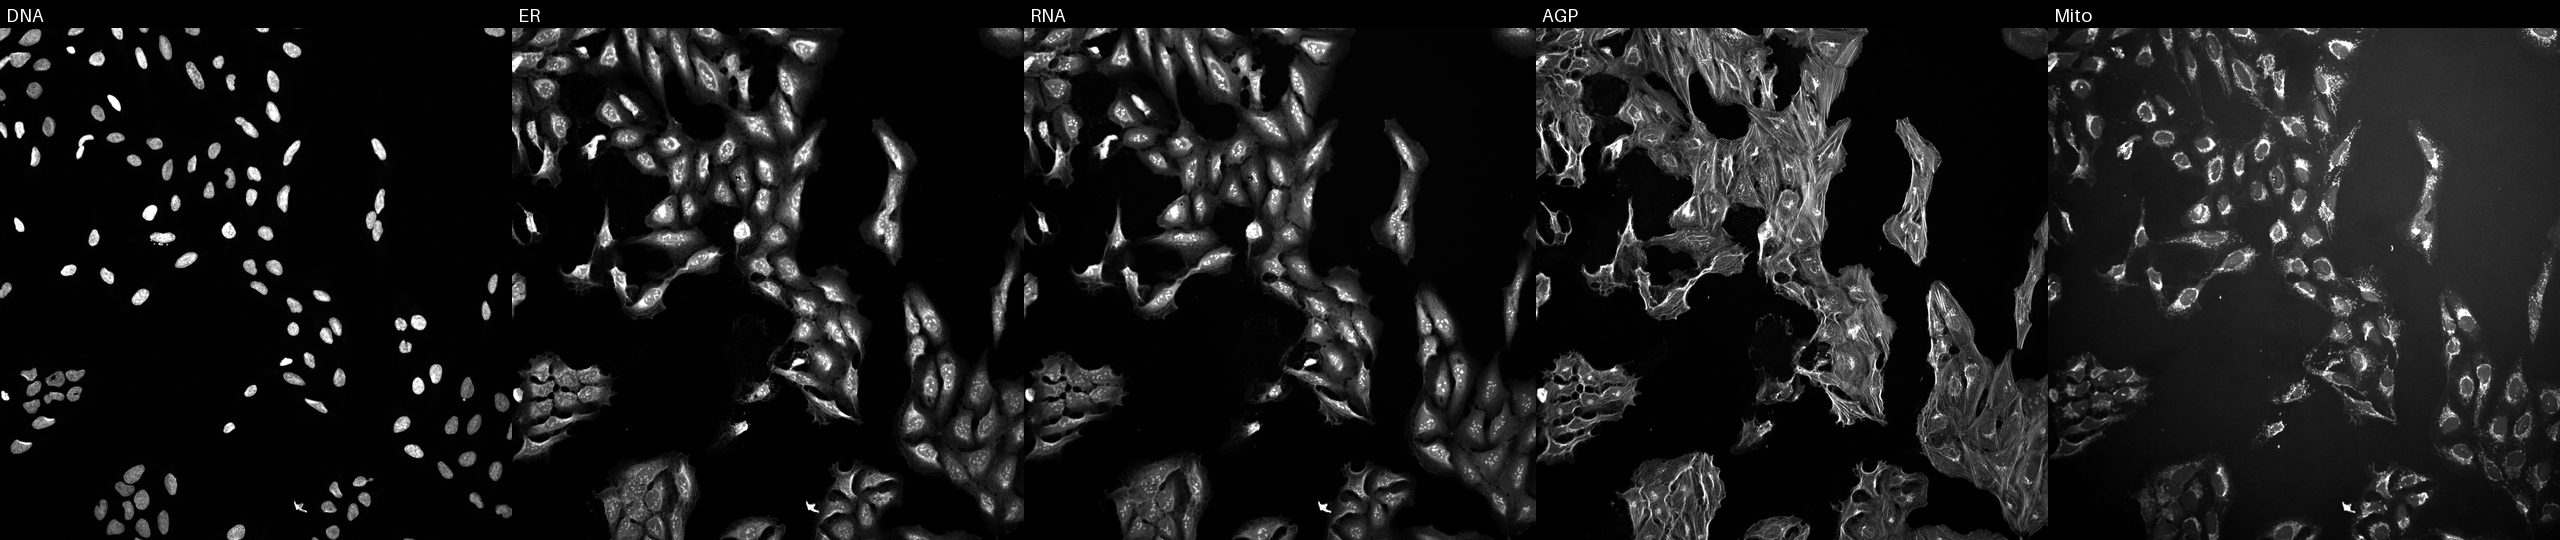
Panels show, left to right, DNA (nuclei); ER (endoplasmic reticulum); RNA (nucleoli and cytoplasmic RNA); AGP (actin cytoskeleton, Golgi, and plasma membrane); Mito (mitochondria). U2OS osteosarcoma cells treated with DMSO vehicle only (negative control). Cell Painting assay, JUMP-CP dataset. Source 10, plate Dest210726-160150, well F13.